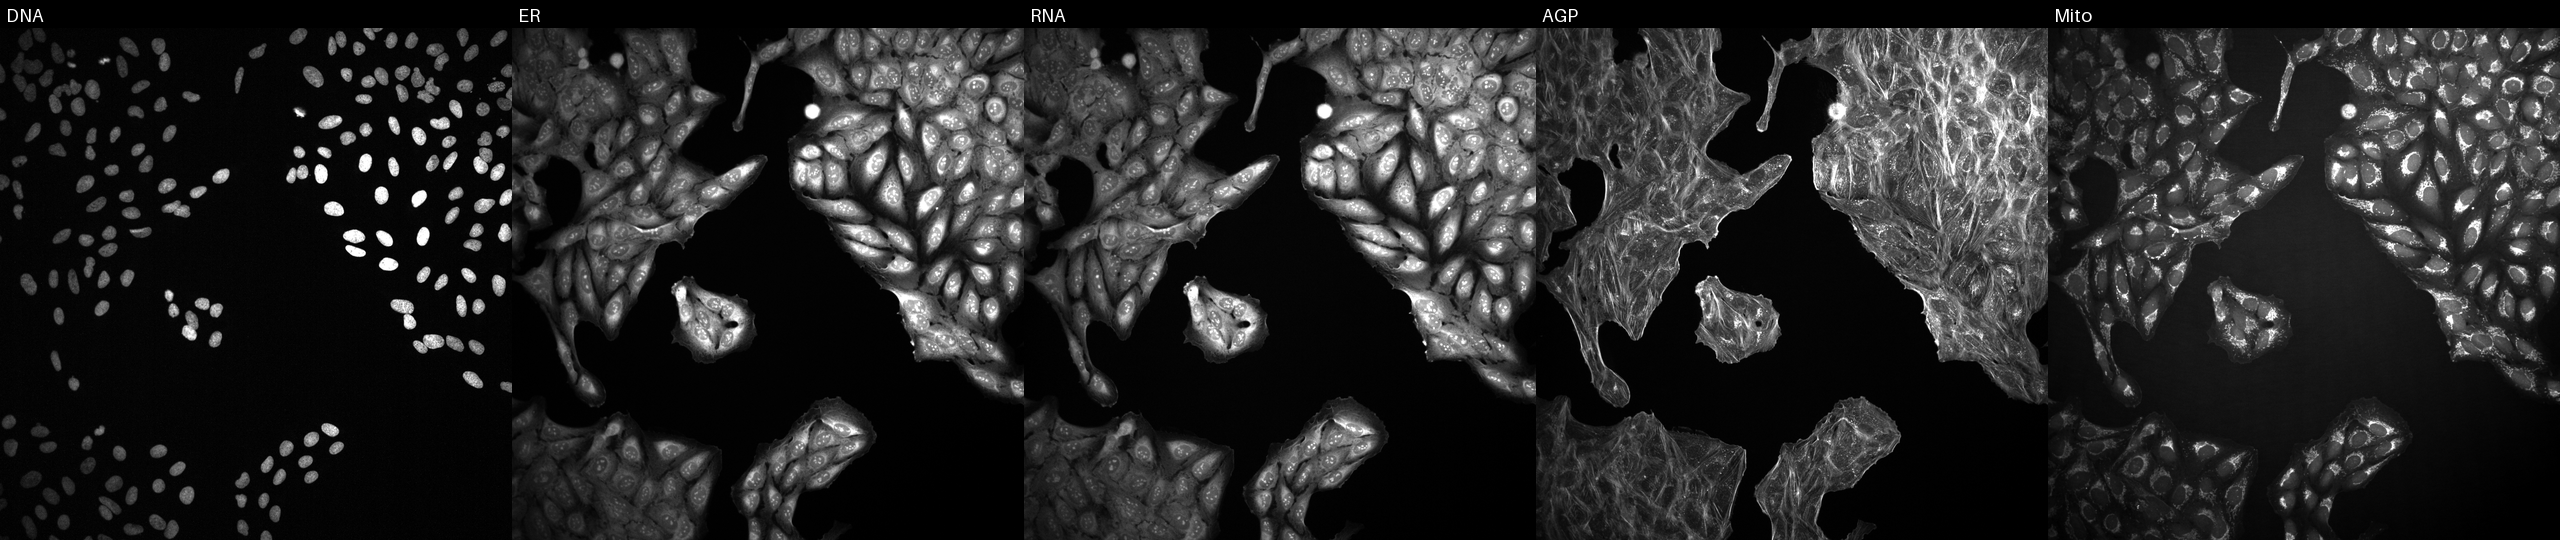
Channels (left→right): DNA (nuclei); ER (endoplasmic reticulum); RNA (nucleoli and cytoplasmic RNA); AGP (actin cytoskeleton, Golgi, and plasma membrane); Mito (mitochondria). U2OS osteosarcoma cells exposed to a small-molecule compound (InChIKey UMUPQWIGCOZEOY-UHFFFAOYSA-N) (JUMP id JCP2022_090205). Cell Painting assay, JUMP-CP dataset.